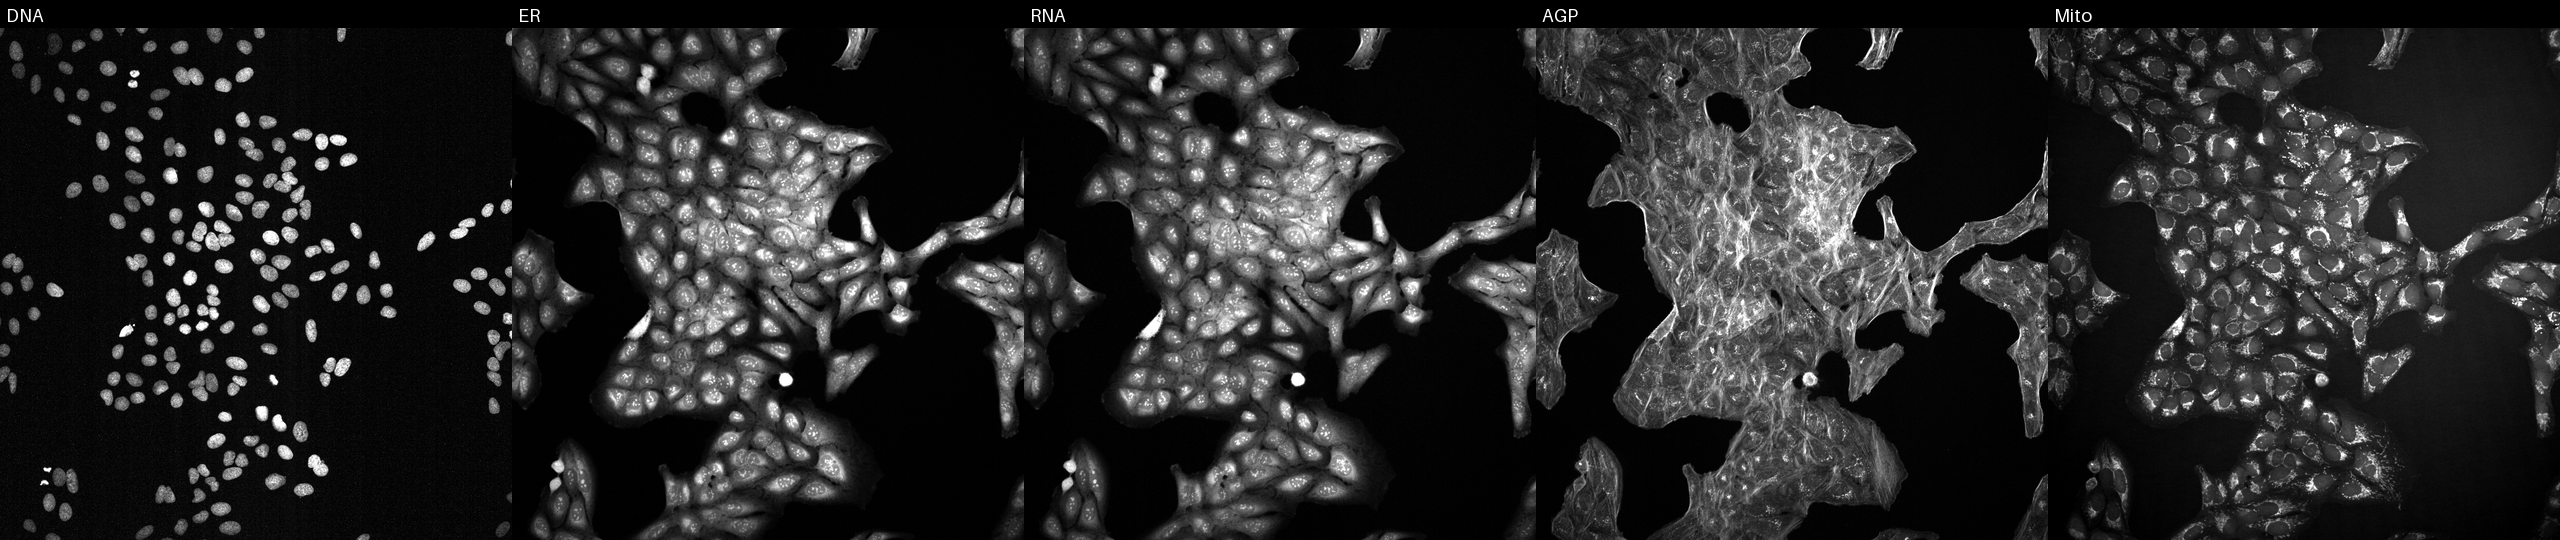
JUMP Cell Painting — TARGET2 plate. U2OS cells treated with a small-molecule compound (InChIKey ULYONBAOIMCNEH-UHFFFAOYSA-N) [SMILES: COc1ccc(Cl)cc1C1(F)C(=O)Nc2cc(C(F)(F)F)ccc21] (JUMP id JCP2022_090051). The five panels, left to right, show Hoechst 33342, concanavalin A, SYTO 14, phalloidin and WGA, MitoTracker. Source 2, plate 1053599503, well H23.